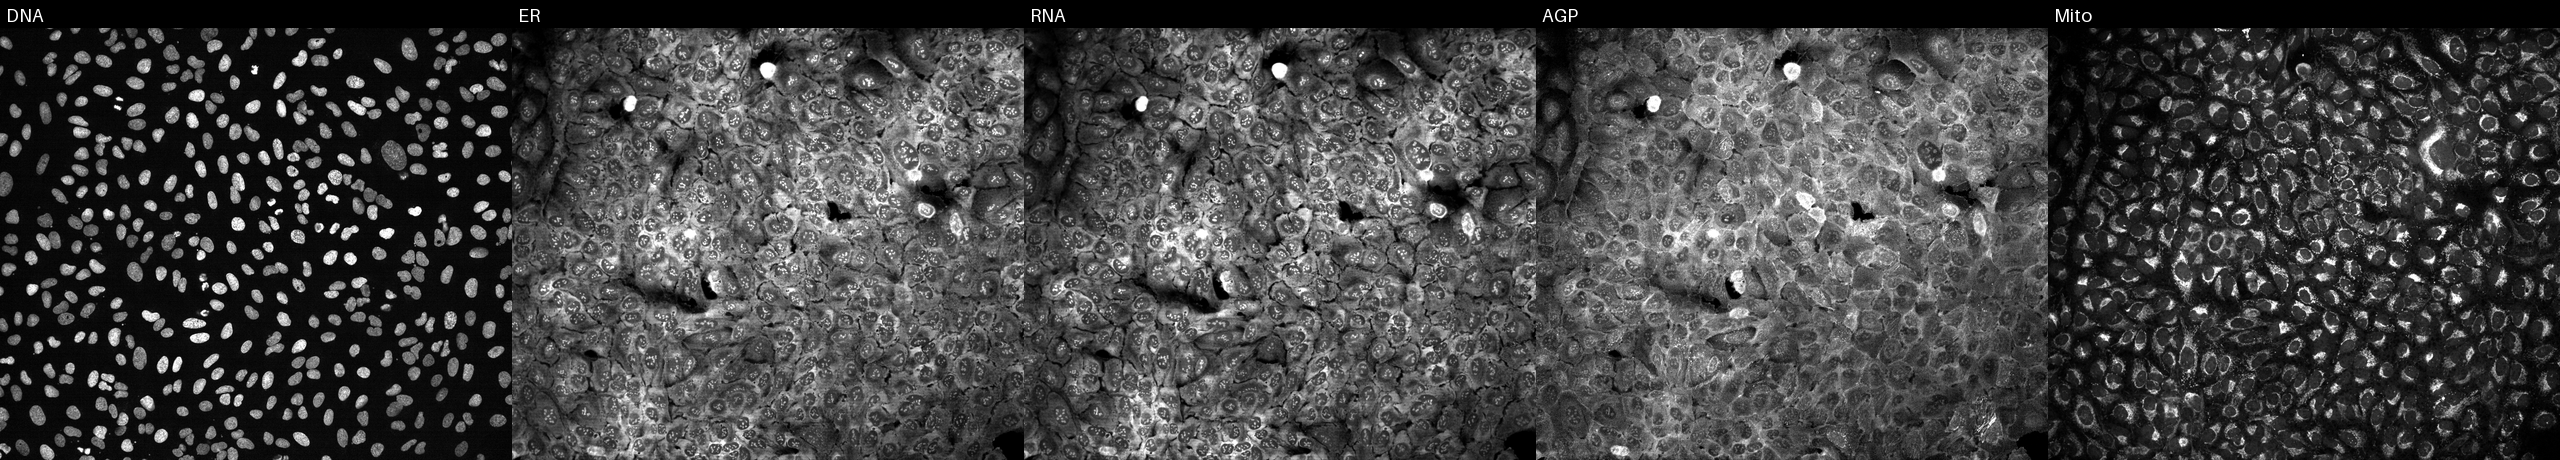
Five-channel Cell Painting image of U2OS cells with PDGFB knocked out by CRISPR. The five panels, left to right, show DNA, ER, RNA, AGP, and Mito. Source 13, plate CP-CC9-R3-01, well M13.